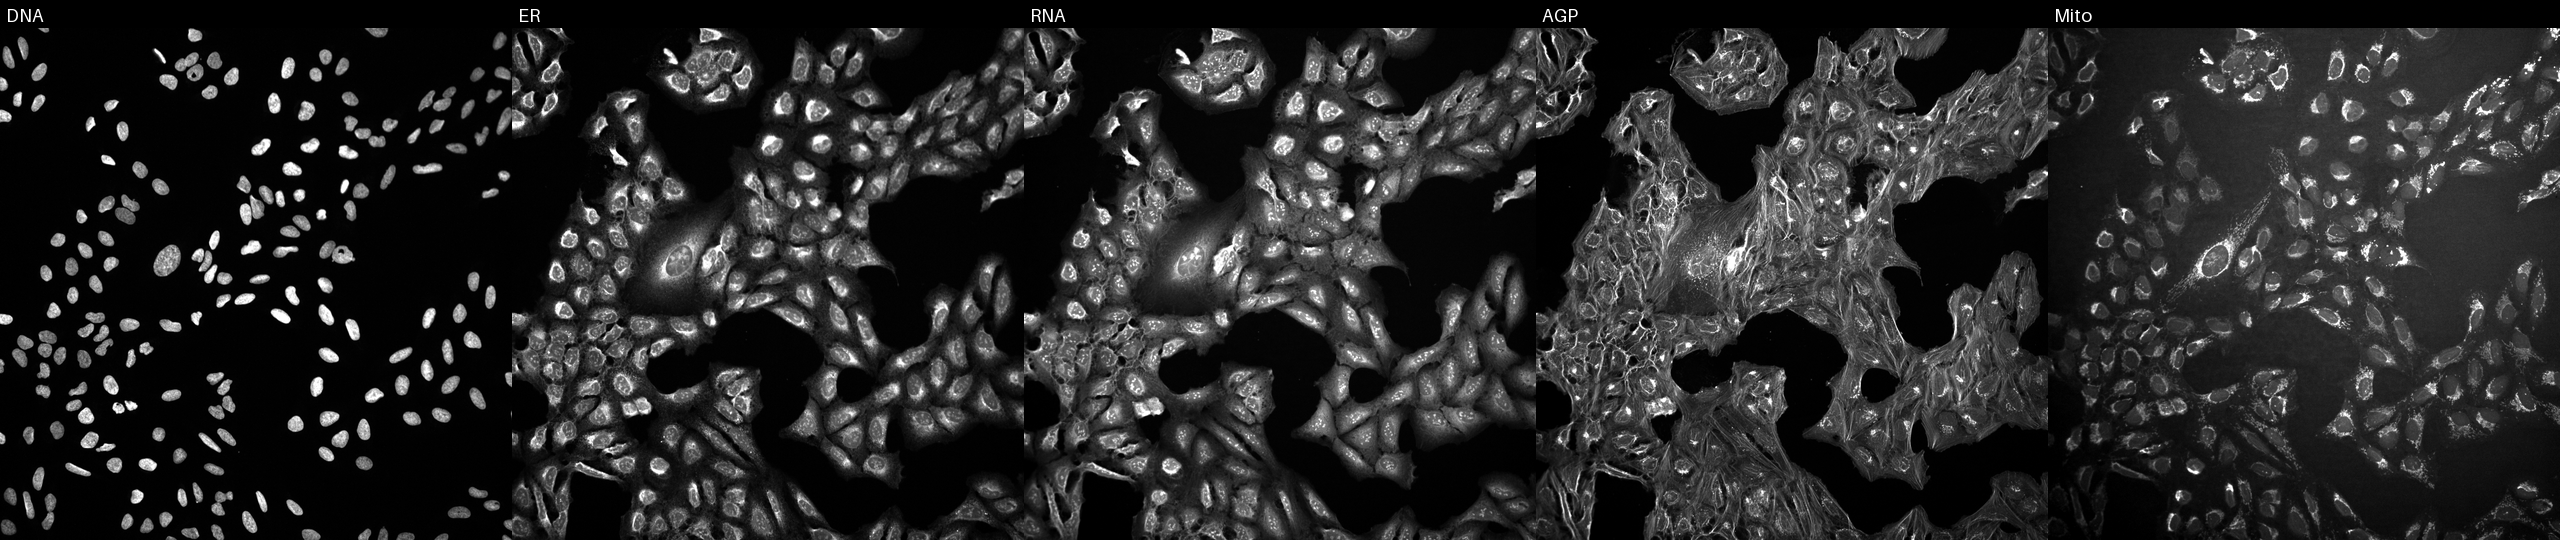
This image strip shows the five Cell Painting channels for a single field of U2OS cells exposed to a small-molecule compound (InChIKey CHVRZSCMSTYULP-UHFFFAOYSA-N) [SMILES: Cc1noc(CCCNC(=O)Cn2nc(C3CC3)ccc2=O)n1] (JUMP id JCP2022_011238). The five panels, left to right, show DNA, ER, RNA, AGP, and Mito.